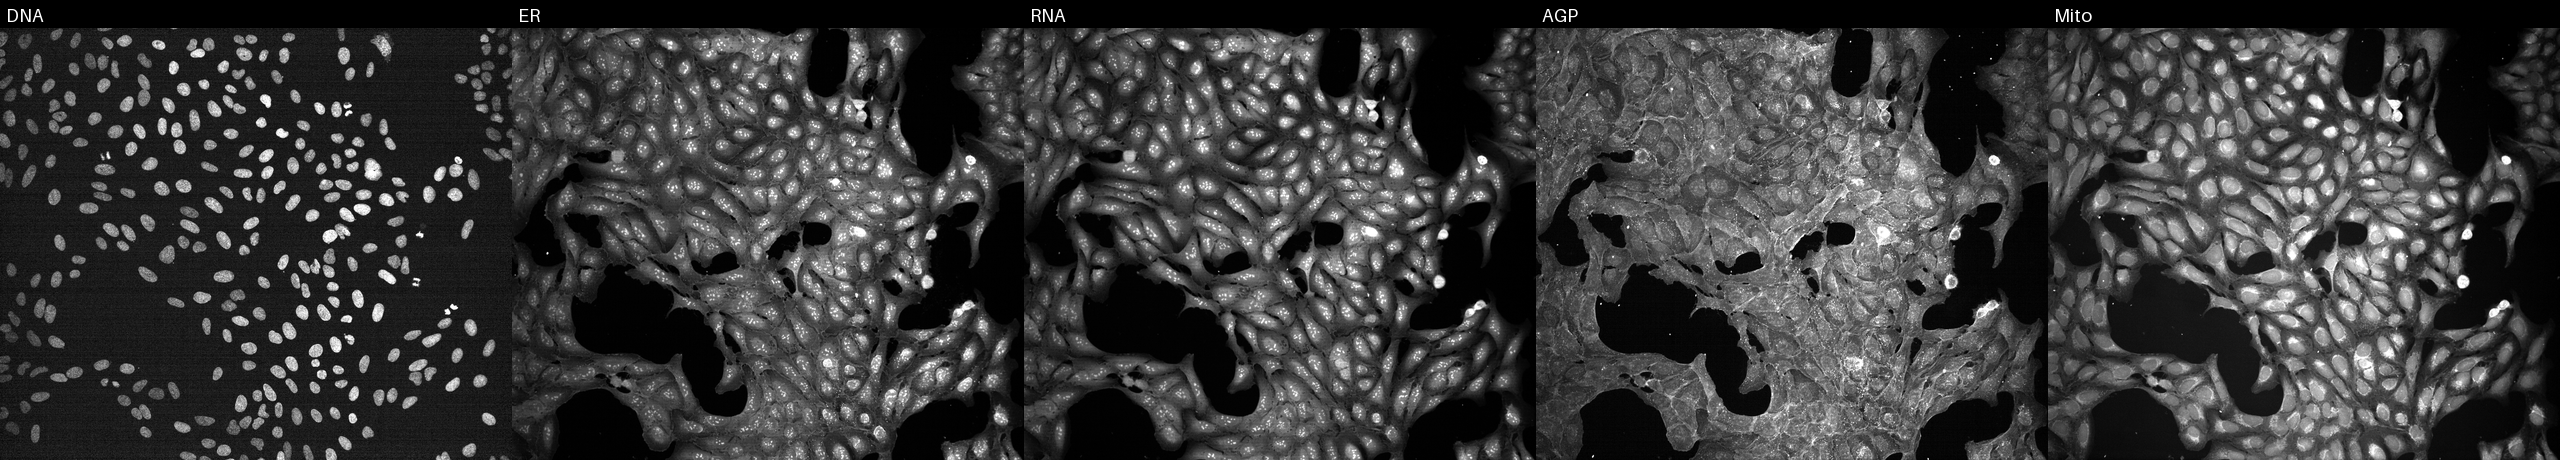
This image strip shows the five Cell Painting channels for a single field of U2OS cells treated with DMSO vehicle only (negative control). From left to right: DNA (nuclei); ER (endoplasmic reticulum); RNA (nucleoli and cytoplasmic RNA); AGP (actin cytoskeleton, Golgi, and plasma membrane); Mito (mitochondria). Source 7, plate CP1-SC1-25, well A05.